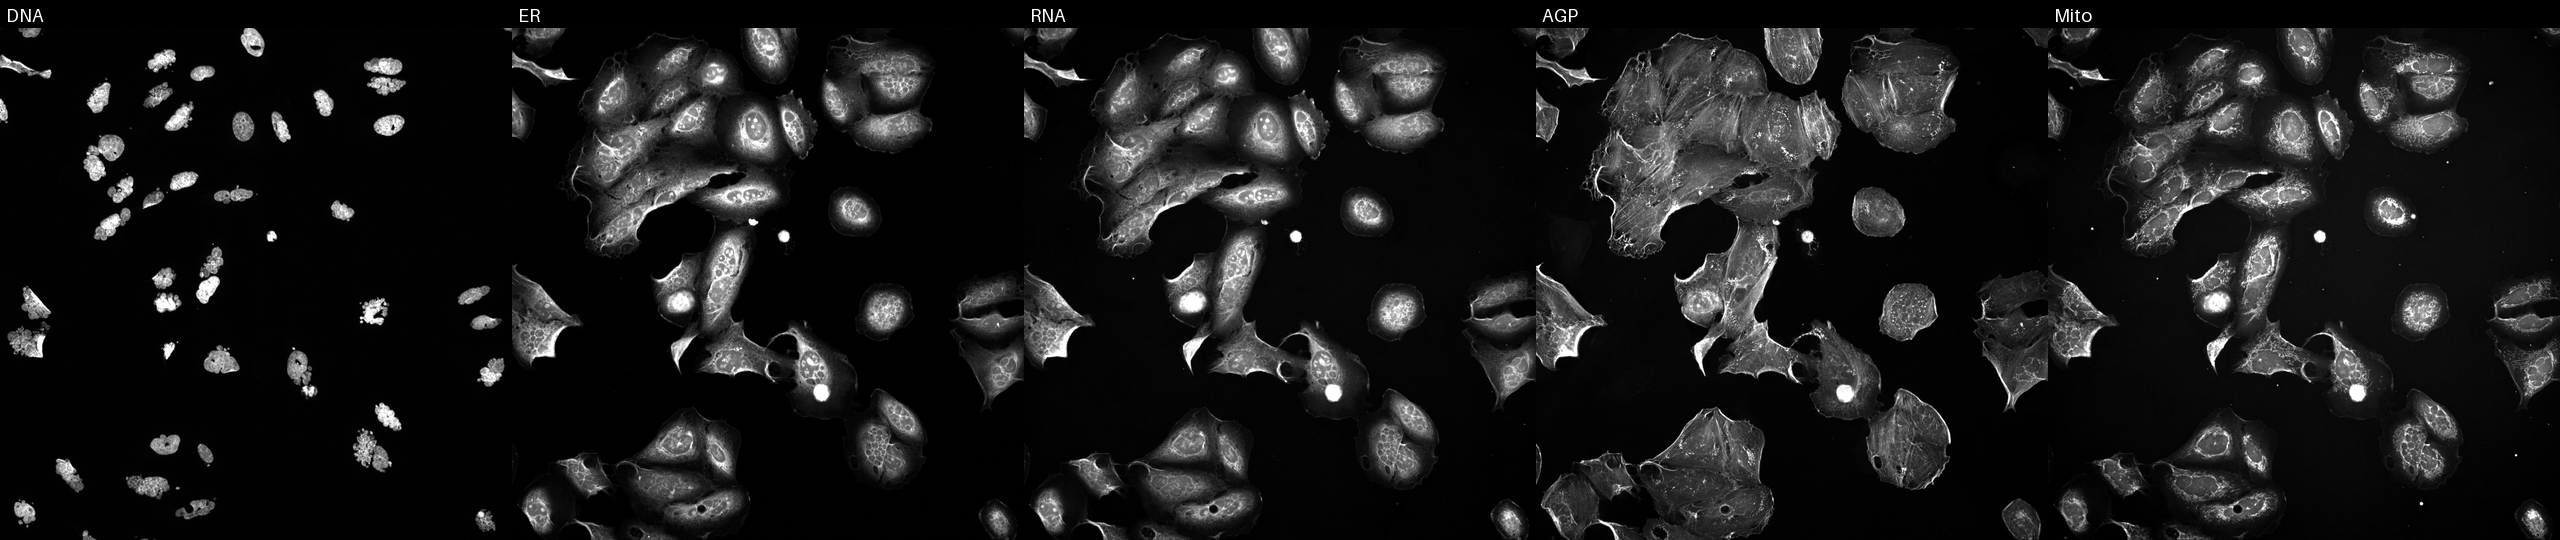
U2OS cells, Cell Painting assay, exposed to a small-molecule compound (InChIKey QXRSDHAAWVKZLJ-UHFFFAOYSA-N) [SMILES: CC(=Cc1csc(C)n1)C1CC2OC2(C)CCCC(C)C(O)C(C)C(=O)C(C)(C)C(O)CC(=O)O1]. Channels (left→right): DNA (nuclei); ER (endoplasmic reticulum); RNA (nucleoli and cytoplasmic RNA); AGP (actin cytoskeleton, Golgi, and plasma membrane); Mito (mitochondria). Each panel is percentile-stretched 16-bit fluorescence. Source 5, plate ACPJUM051, well D10.